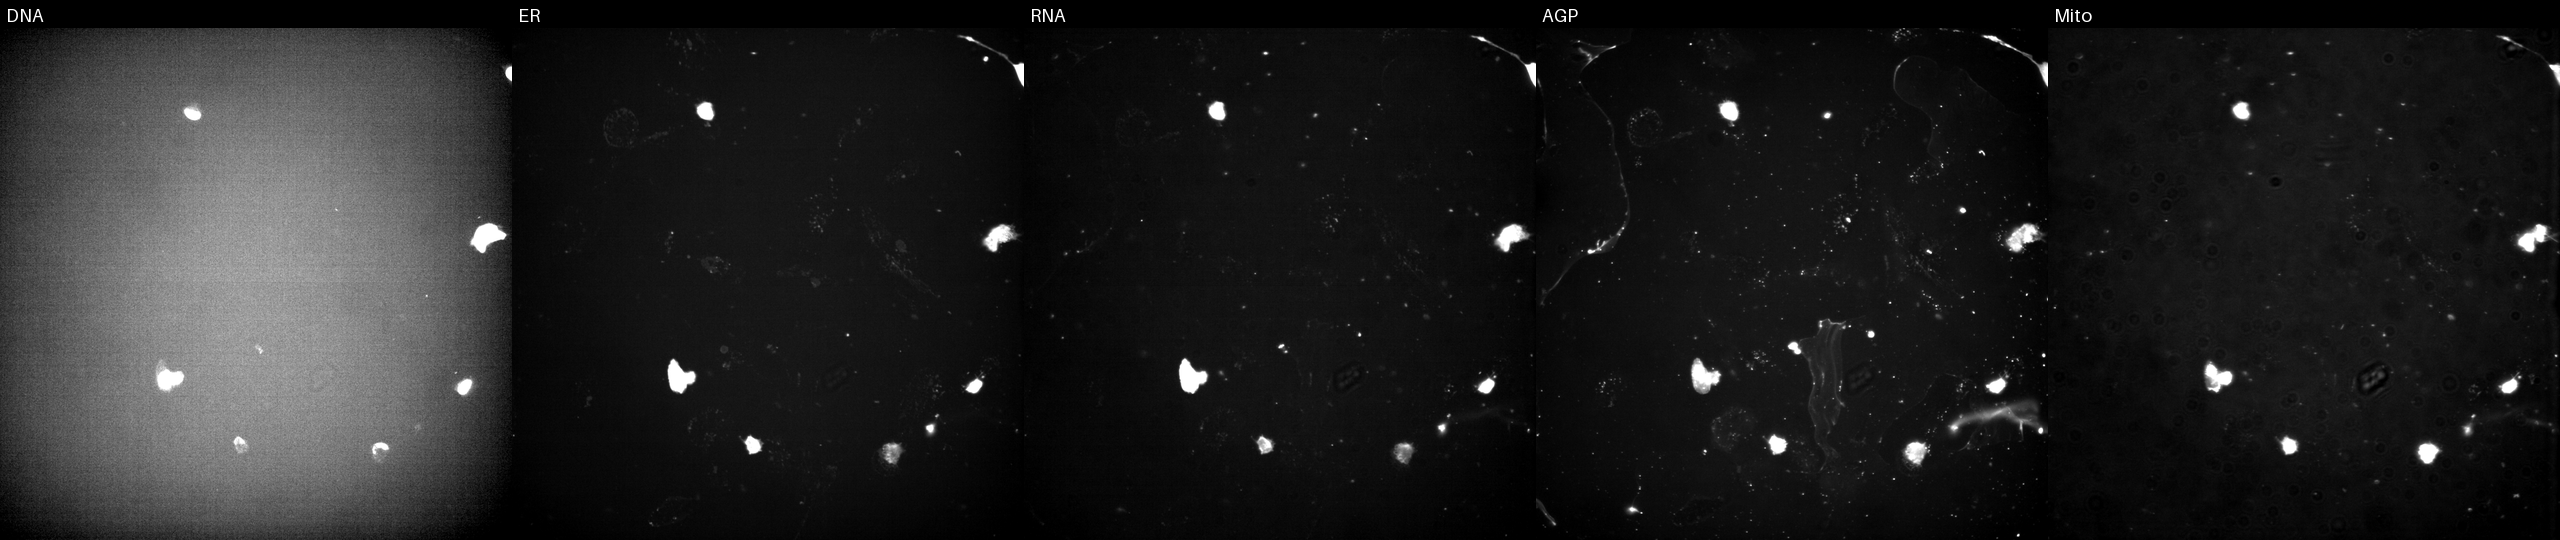
Five-channel Cell Painting image of U2OS cells treated with a small-molecule compound. From left to right: Hoechst 33342, concanavalin A, SYTO 14, phalloidin and WGA, MitoTracker. Source 3, plate BR5867a3, well O08.